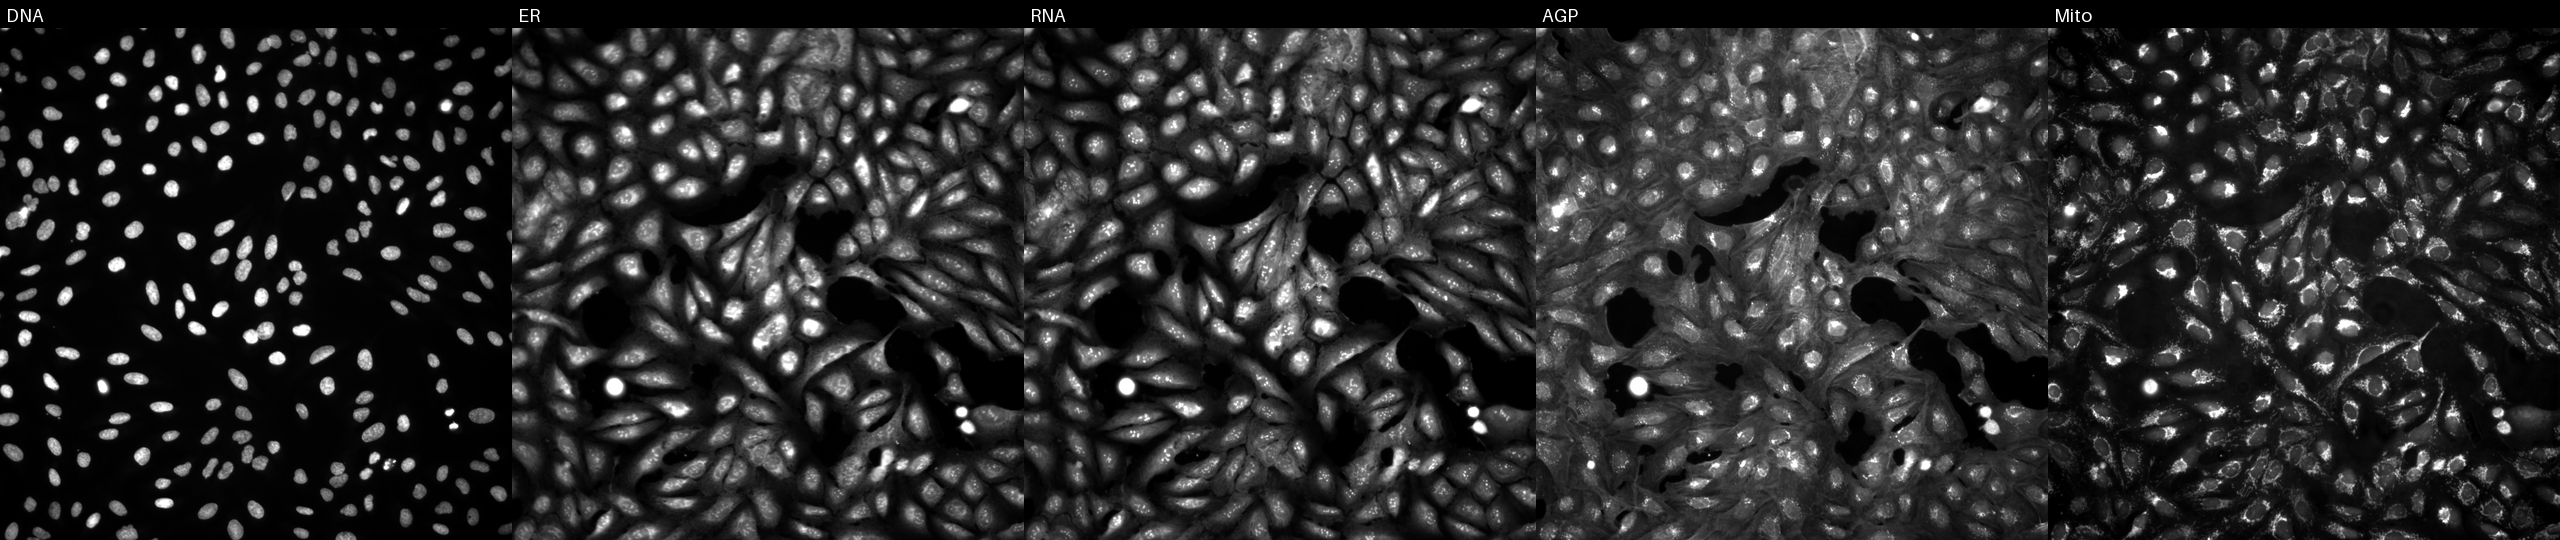
JUMP Cell Painting — ORF plate. U2OS cells in an empty control well (no perturbation) (JUMP id JCP2022_999999). Panels show, left to right, DNA (nuclei); ER (endoplasmic reticulum); RNA (nucleoli and cytoplasmic RNA); AGP (actin cytoskeleton, Golgi, and plasma membrane); Mito (mitochondria).